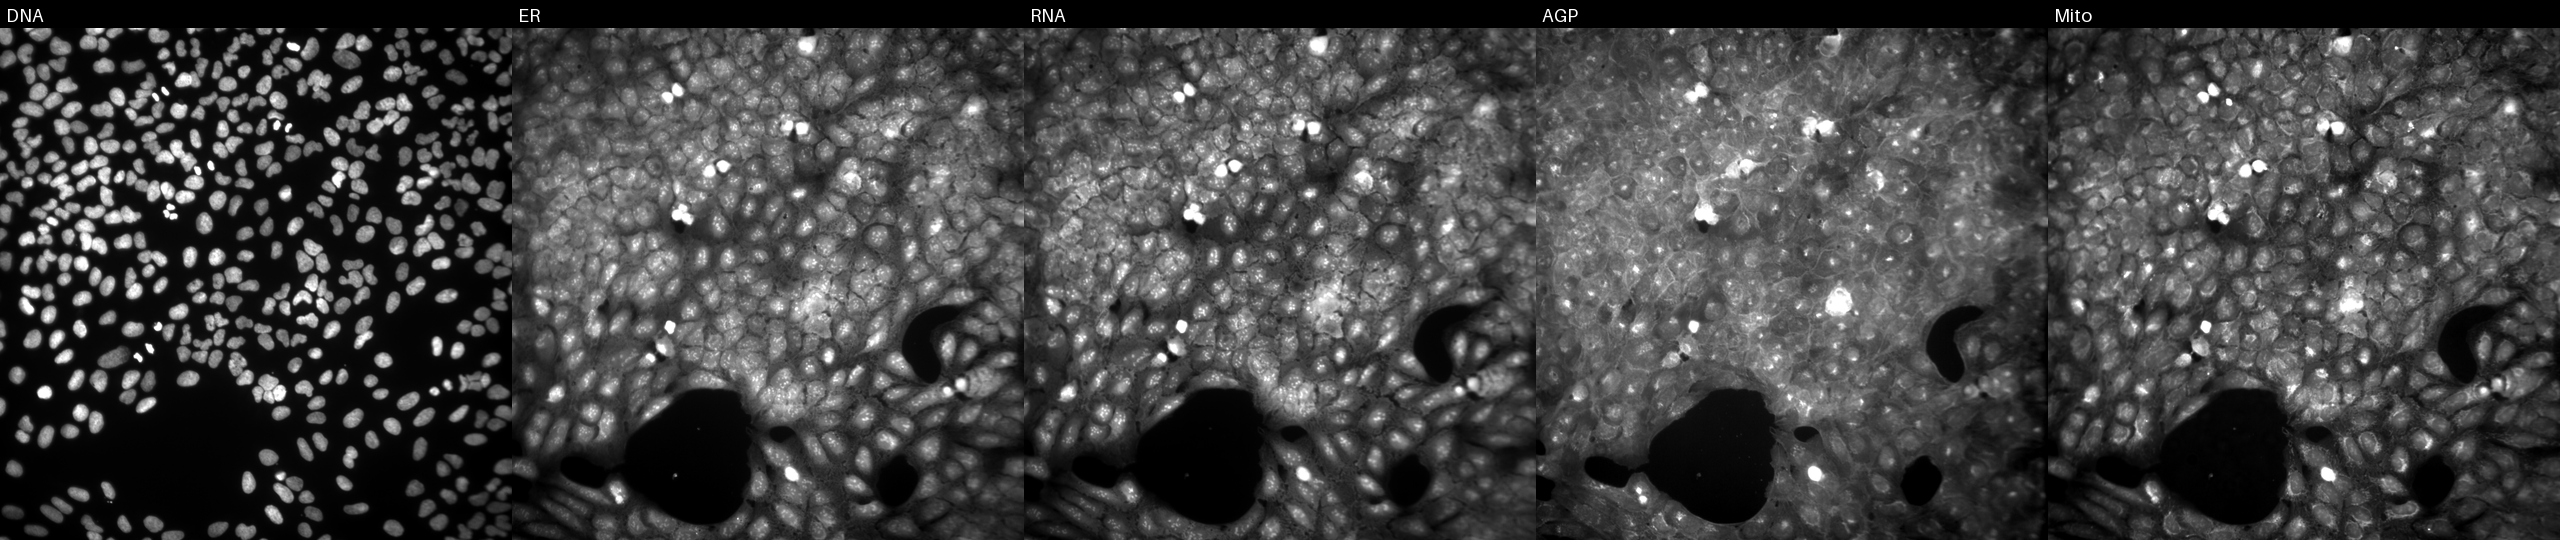
This image strip shows the five Cell Painting channels for a single field of U2OS cells perturbed with a small-molecule compound. From left to right: Hoechst 33342, concanavalin A, SYTO 14, phalloidin and WGA, MitoTracker.